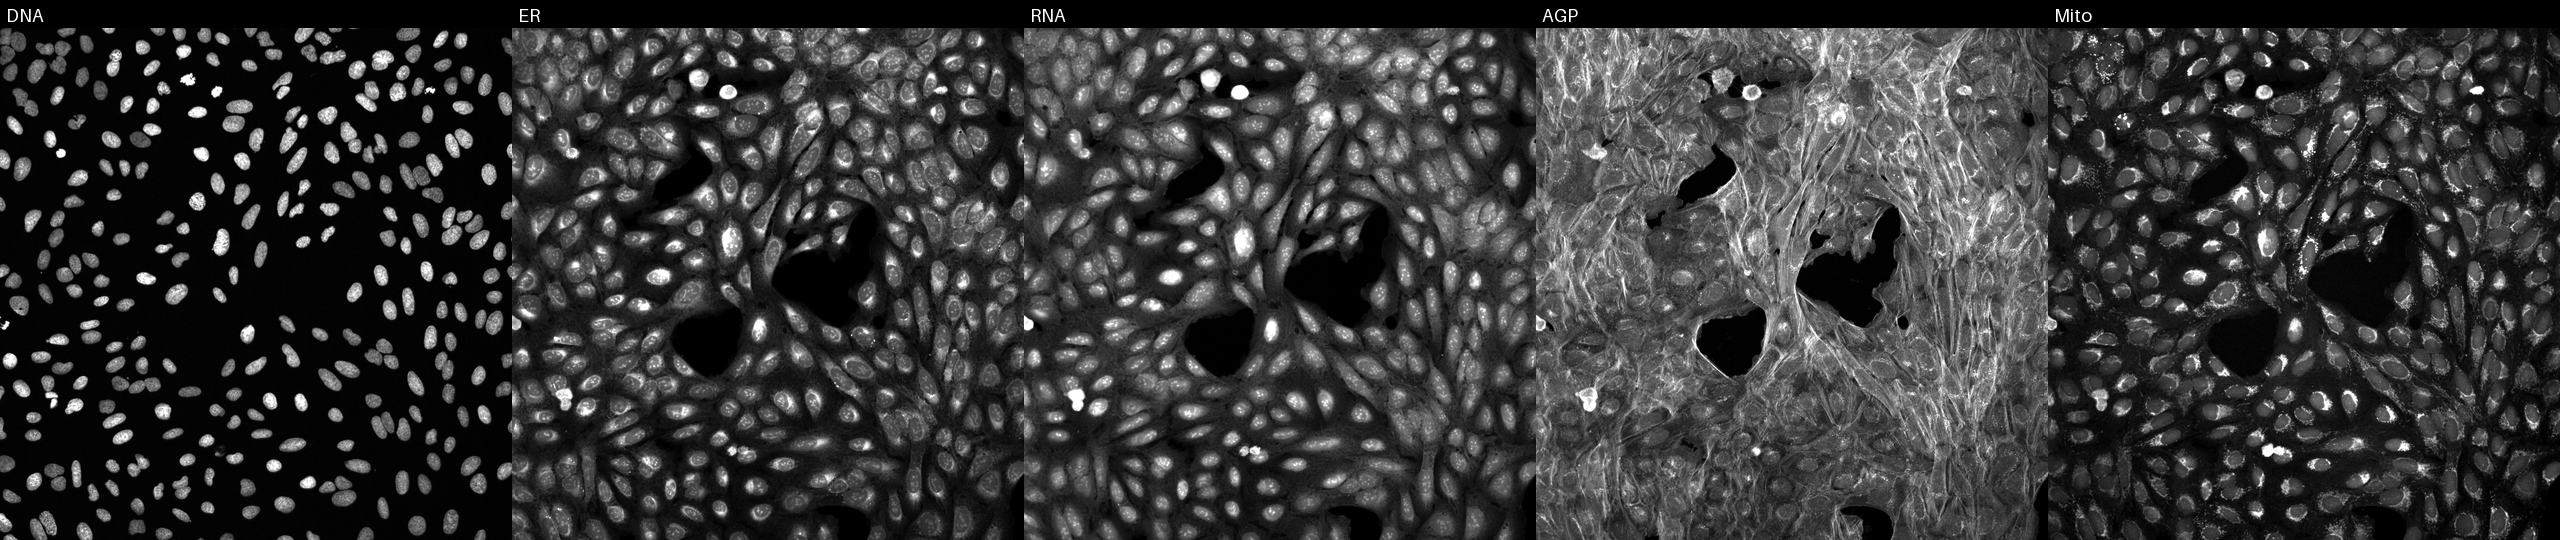
This image strip shows the five Cell Painting channels for a single field of U2OS cells treated with DMSO vehicle only (negative control). From left to right: Hoechst 33342, concanavalin A, SYTO 14, phalloidin and WGA, MitoTracker. Source 6, plate 110000294901, well M03.